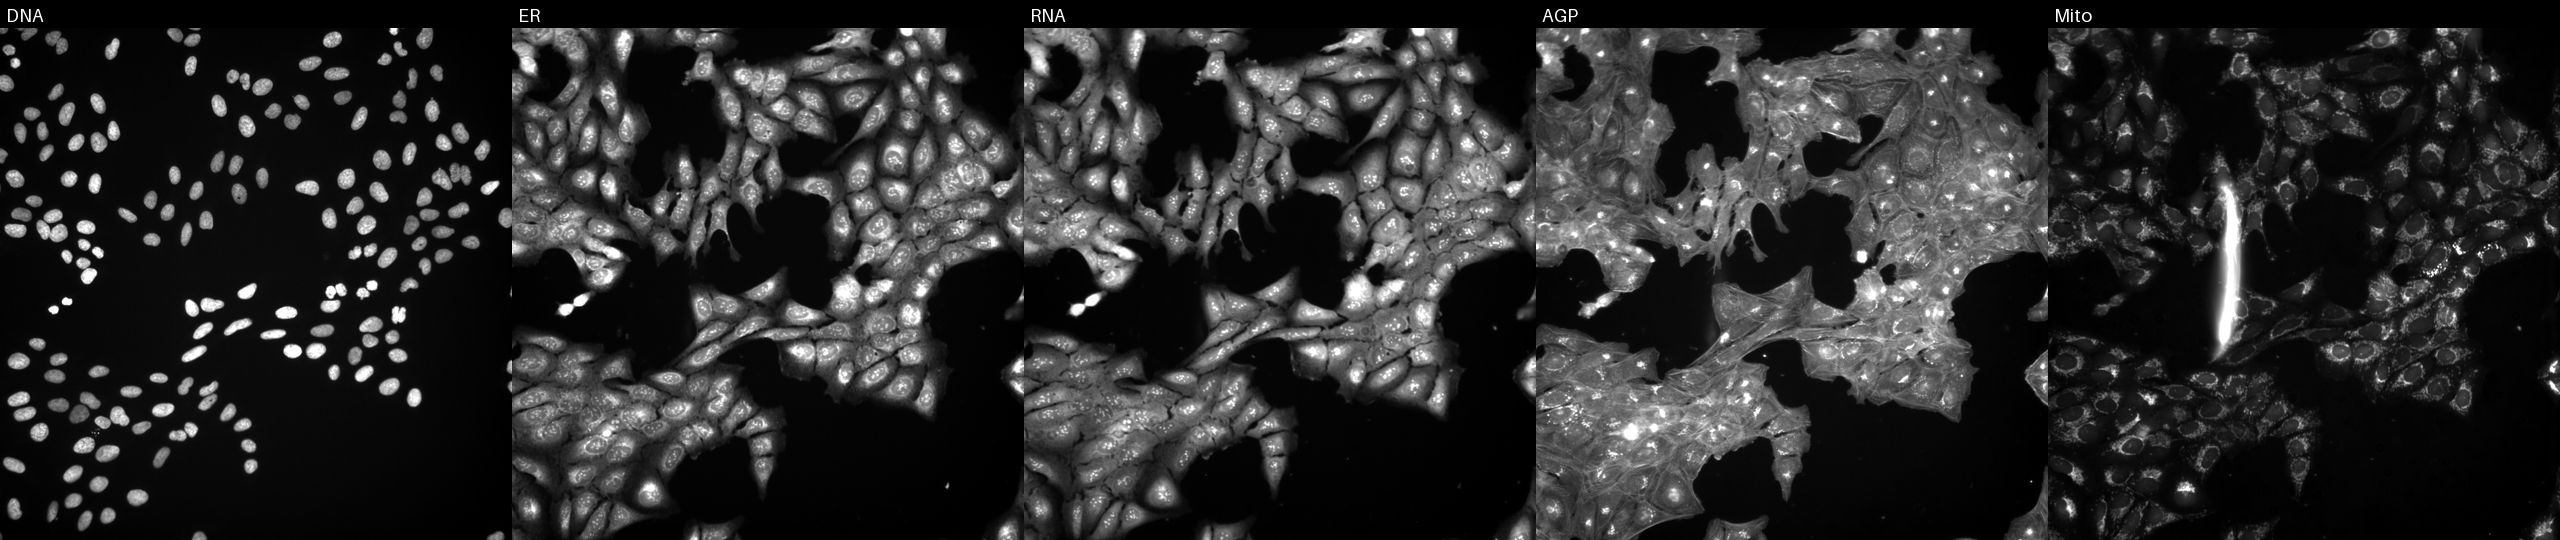
High-content fluorescence microscopy (Cell Painting). Cell line: U2OS. Perturbation: exposed to a small-molecule compound (InChIKey NGSHBWCHCUKMKW-UHFFFAOYSA-N). From left to right: DNA (nuclei); ER (endoplasmic reticulum); RNA (nucleoli and cytoplasmic RNA); AGP (actin cytoskeleton, Golgi, and plasma membrane); Mito (mitochondria).